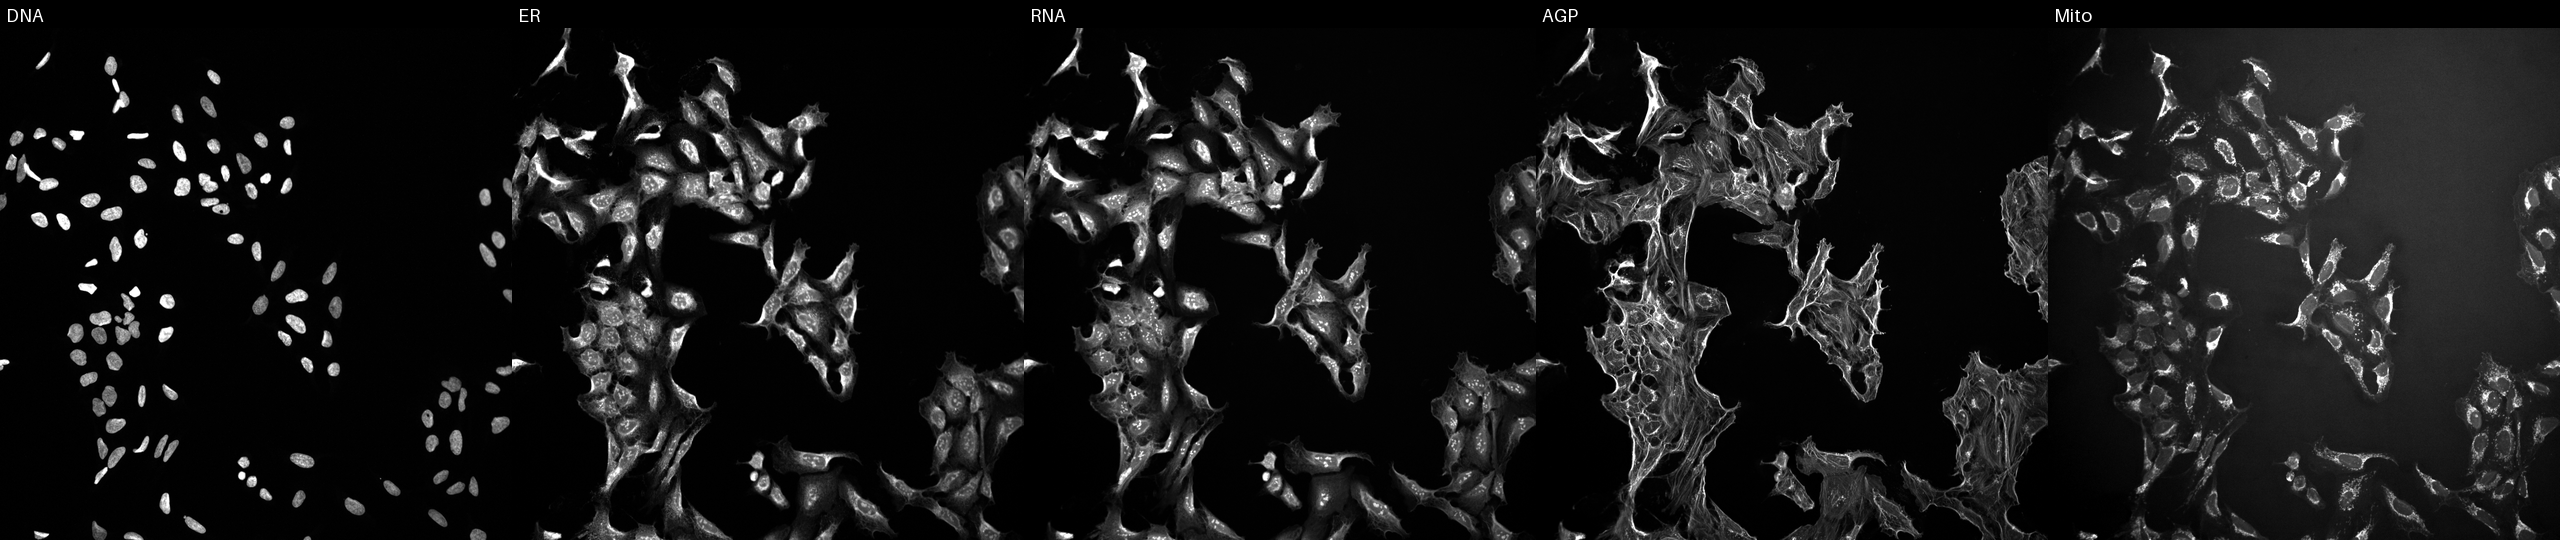
This image strip shows the five Cell Painting channels for a single field of U2OS cells perturbed with a small-molecule compound (InChIKey BDNFQGRSKSQXRI-UHFFFAOYSA-N) (JUMP id JCP2022_005628). Channels (left→right): Hoechst 33342, concanavalin A, SYTO 14, phalloidin and WGA, MitoTracker. Source 10, plate Dest210726-160150, well J24.